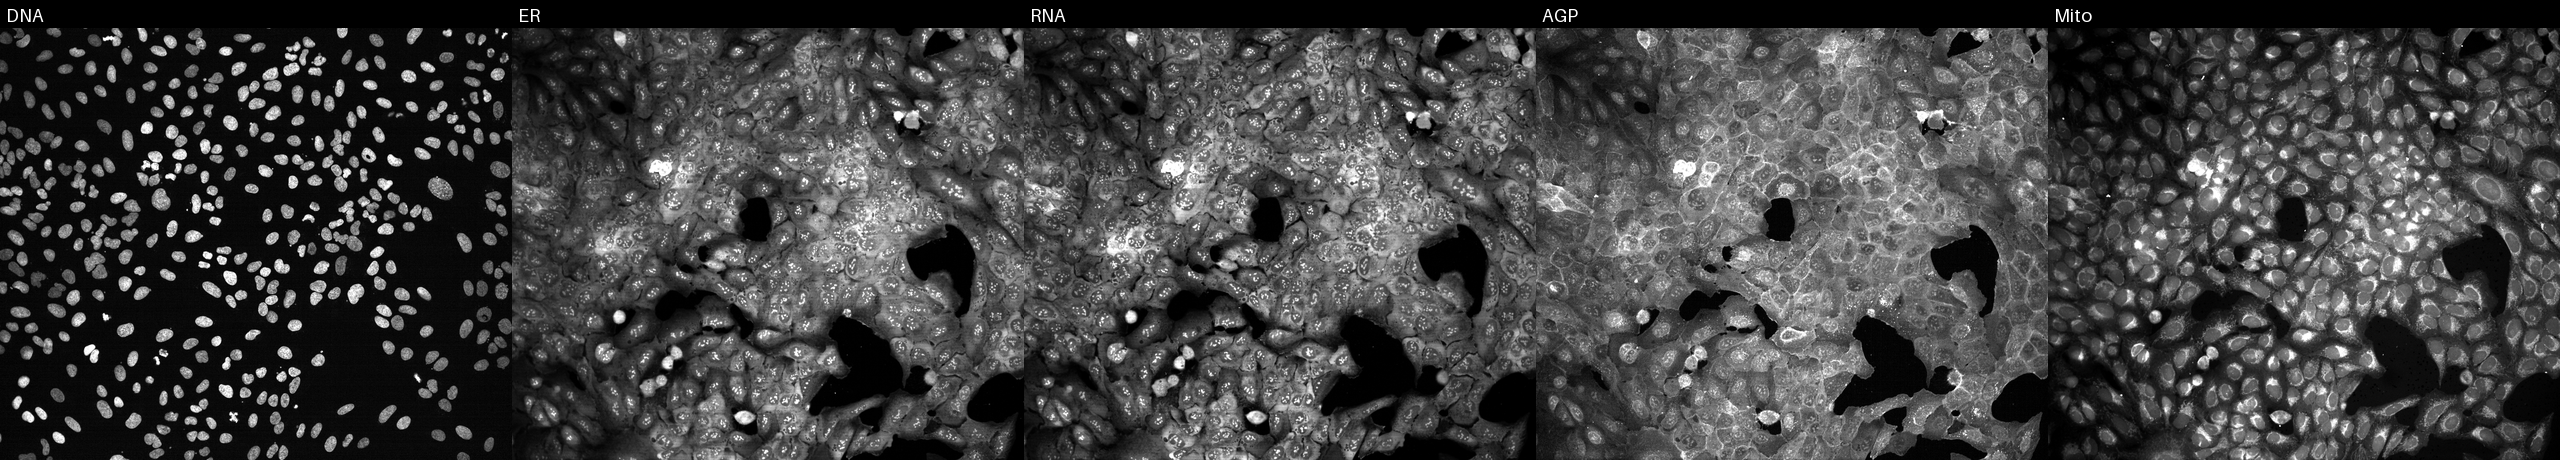
Five-channel Cell Painting image of U2OS cells following CRISPR knockout of POLK (JUMP id JCP2022_805334). Channels (left→right): DNA, ER, RNA, AGP, and Mito. Source 13, plate CP-CC9-R5-01, well A21.